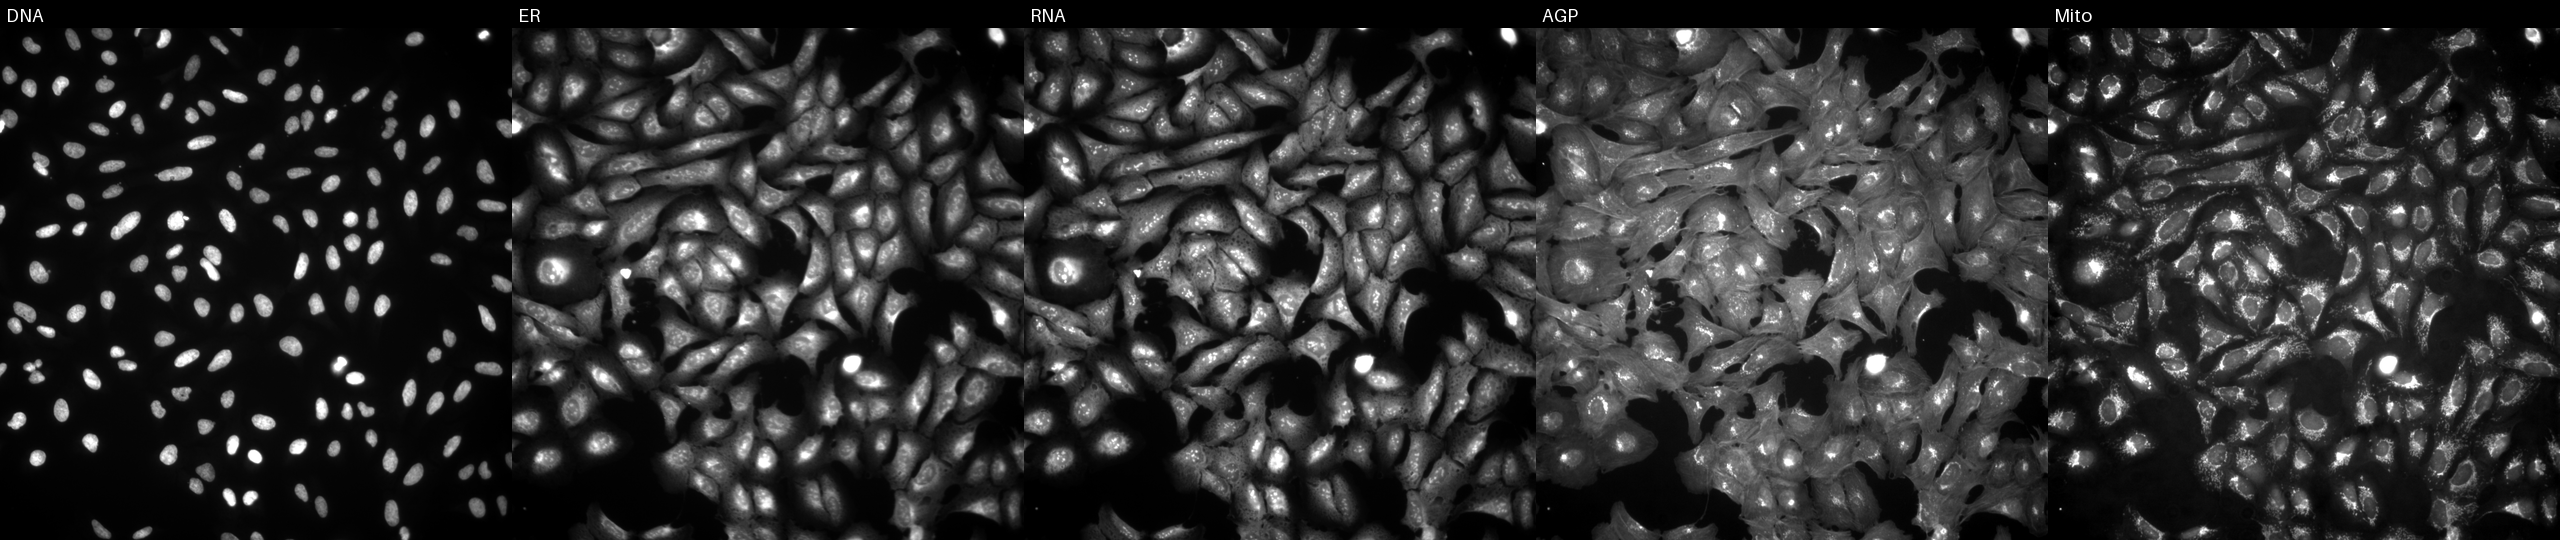
Panels show, left to right, DNA (nuclei); ER (endoplasmic reticulum); RNA (nucleoli and cytoplasmic RNA); AGP (actin cytoskeleton, Golgi, and plasma membrane); Mito (mitochondria). U2OS osteosarcoma cells overexpressing GDAP1L1 via ORF transduction (JUMP id JCP2022_903765). Cell Painting assay, JUMP-CP dataset.